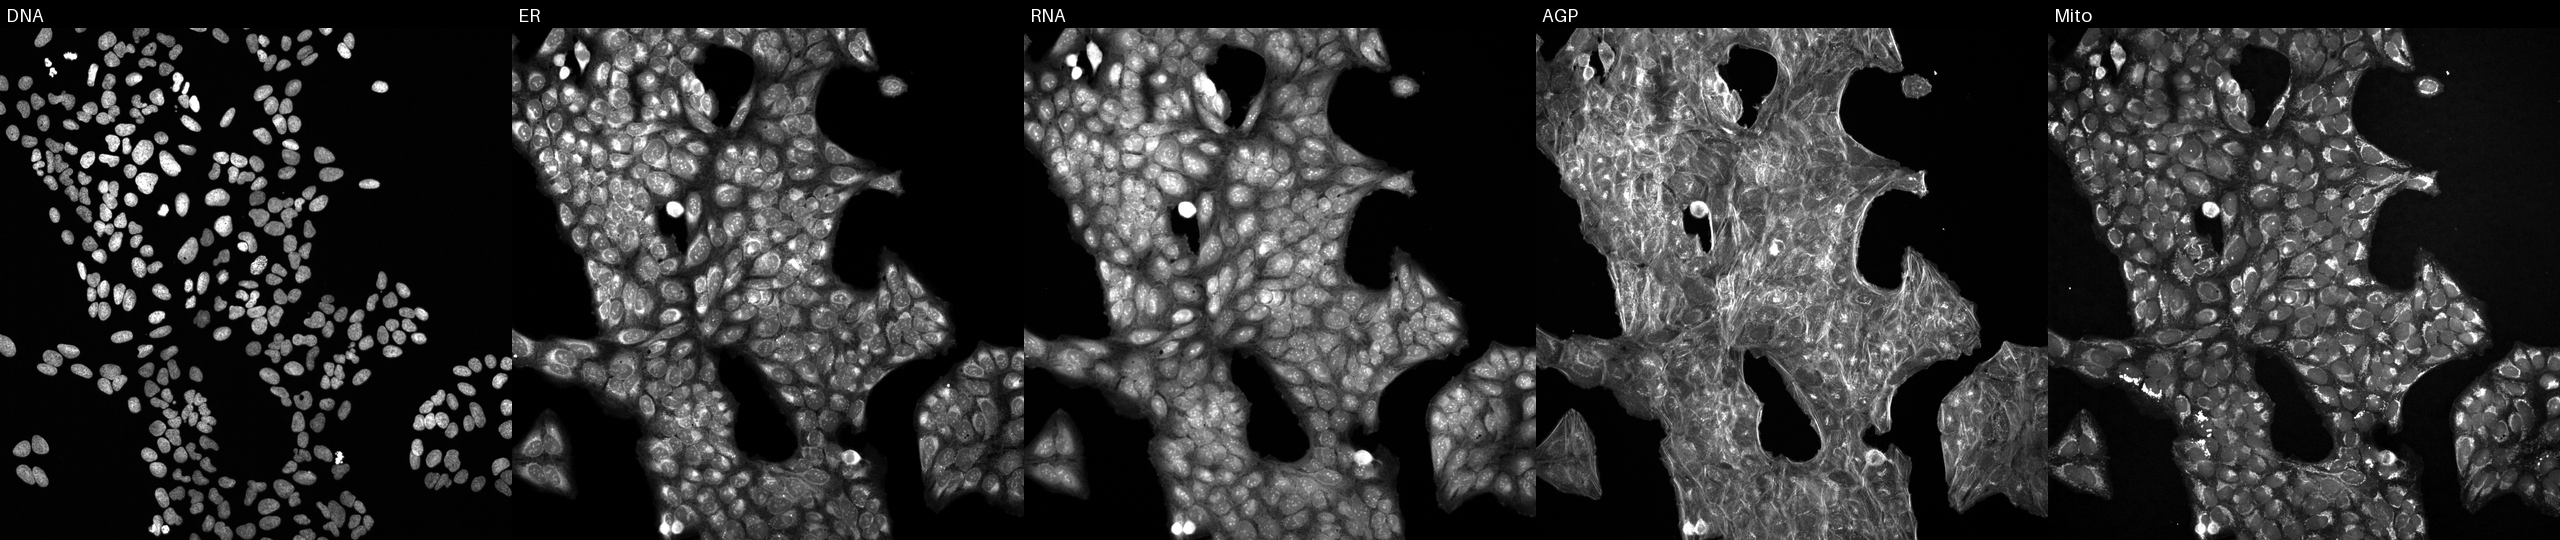
High-content fluorescence microscopy (Cell Painting). Cell line: U2OS. Perturbation: exposed to a small-molecule compound (JUMP id JCP2022_067432). The five panels, left to right, show Hoechst 33342, concanavalin A, SYTO 14, phalloidin and WGA, MitoTracker.